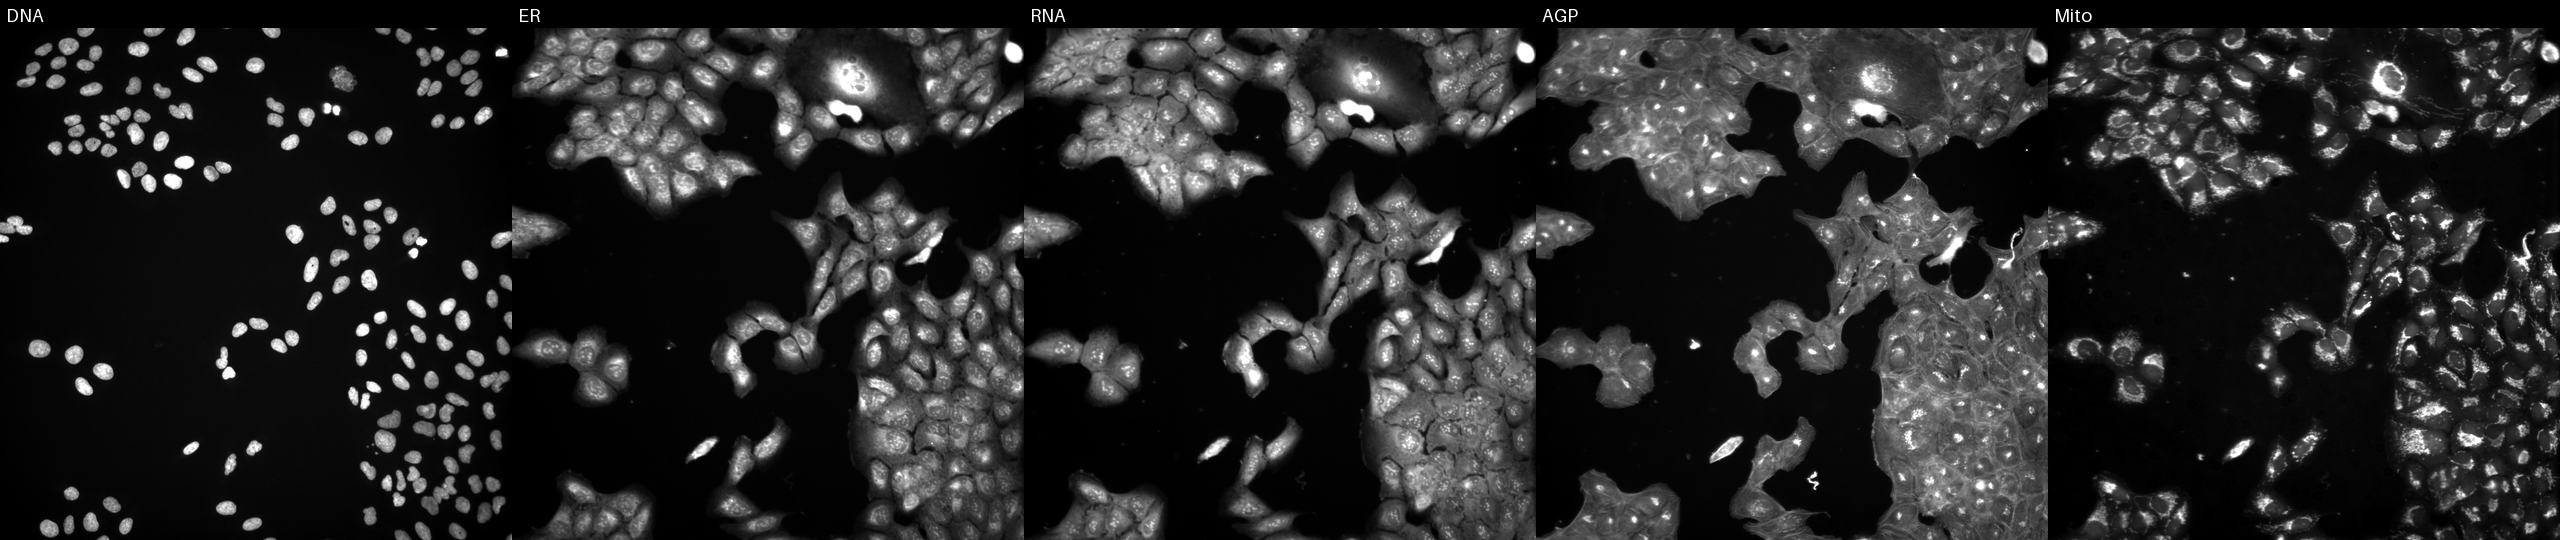
U2OS cells, Cell Painting assay, exposed to a small-molecule compound (InChIKey DXOVRICRSZZUJR-UHFFFAOYSA-N). Panels show, left to right, DNA (nuclei); ER (endoplasmic reticulum); RNA (nucleoli and cytoplasmic RNA); AGP (actin cytoskeleton, Golgi, and plasma membrane); Mito (mitochondria). Each panel is percentile-stretched 16-bit fluorescence.